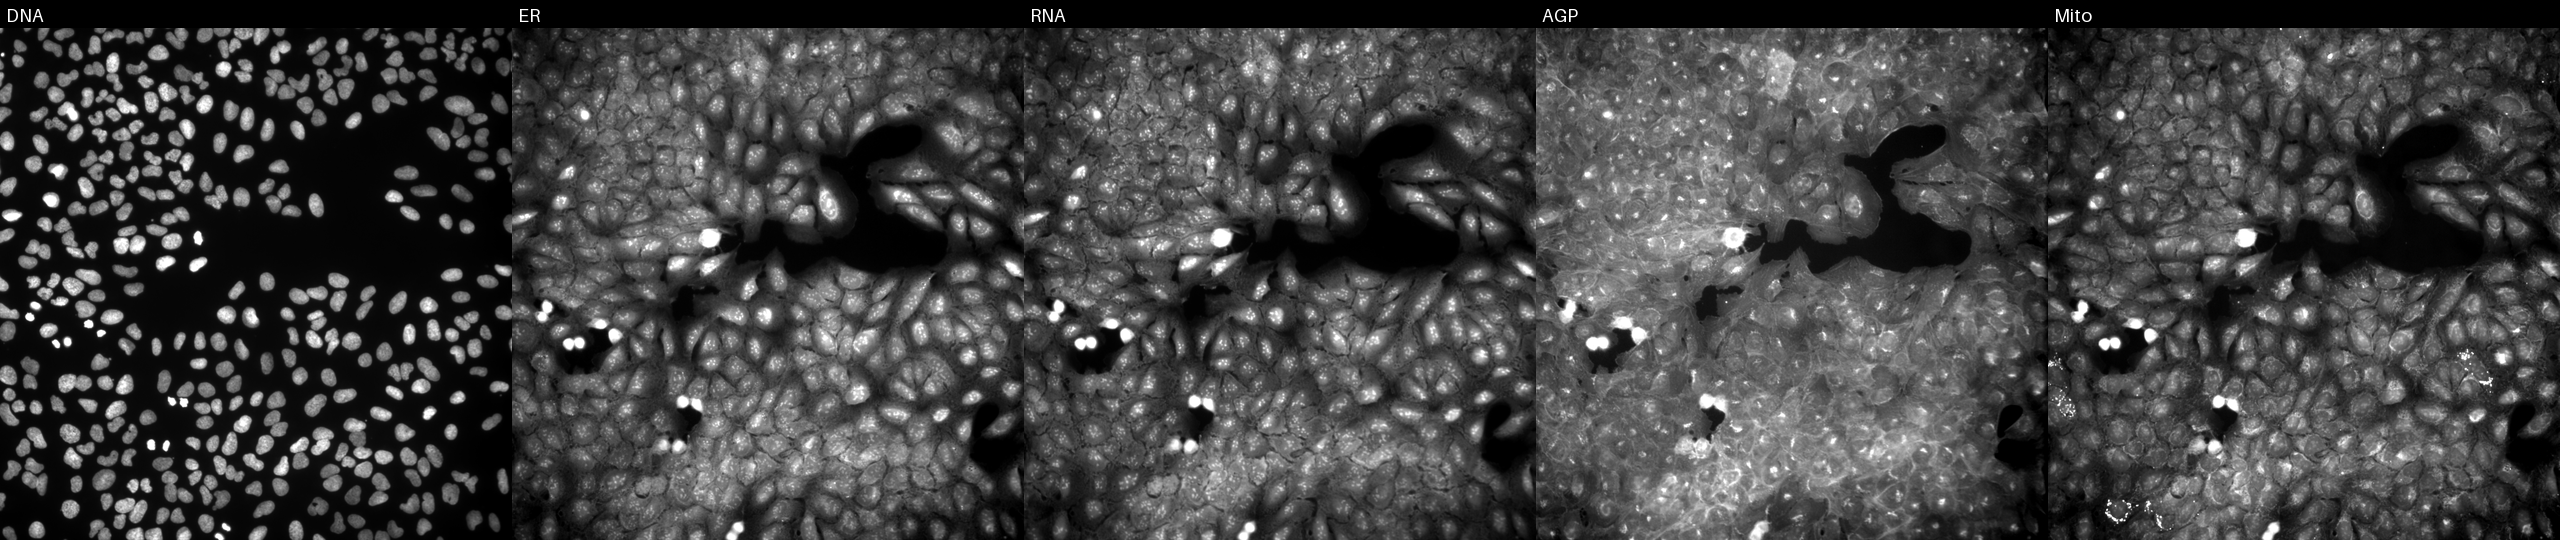
This image strip shows the five Cell Painting channels for a single field of U2OS cells exposed to DMSO alone as a negative control. The five panels, left to right, show DNA (nuclei); ER (endoplasmic reticulum); RNA (nucleoli and cytoplasmic RNA); AGP (actin cytoskeleton, Golgi, and plasma membrane); Mito (mitochondria). Source 9, plate GR00003381, well I26.